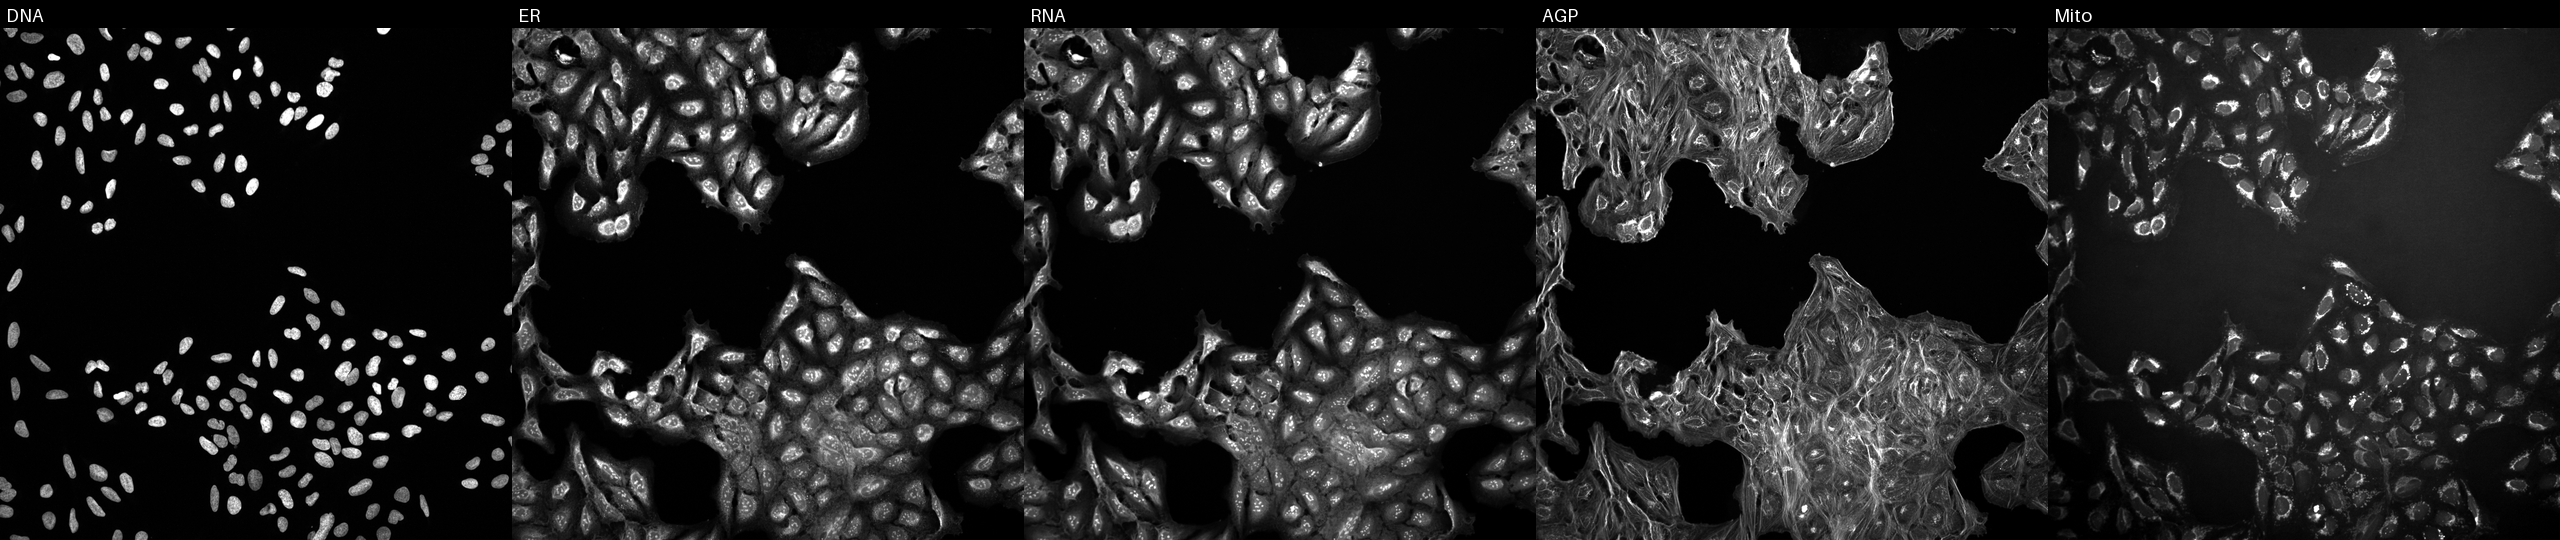
U2OS cells, Cell Painting assay, exposed to the positive-control compound aloxistatin (JUMP id JCP2022_085227). The five panels, left to right, show DNA (nuclei); ER (endoplasmic reticulum); RNA (nucleoli and cytoplasmic RNA); AGP (actin cytoskeleton, Golgi, and plasma membrane); Mito (mitochondria). Each panel is percentile-stretched 16-bit fluorescence.